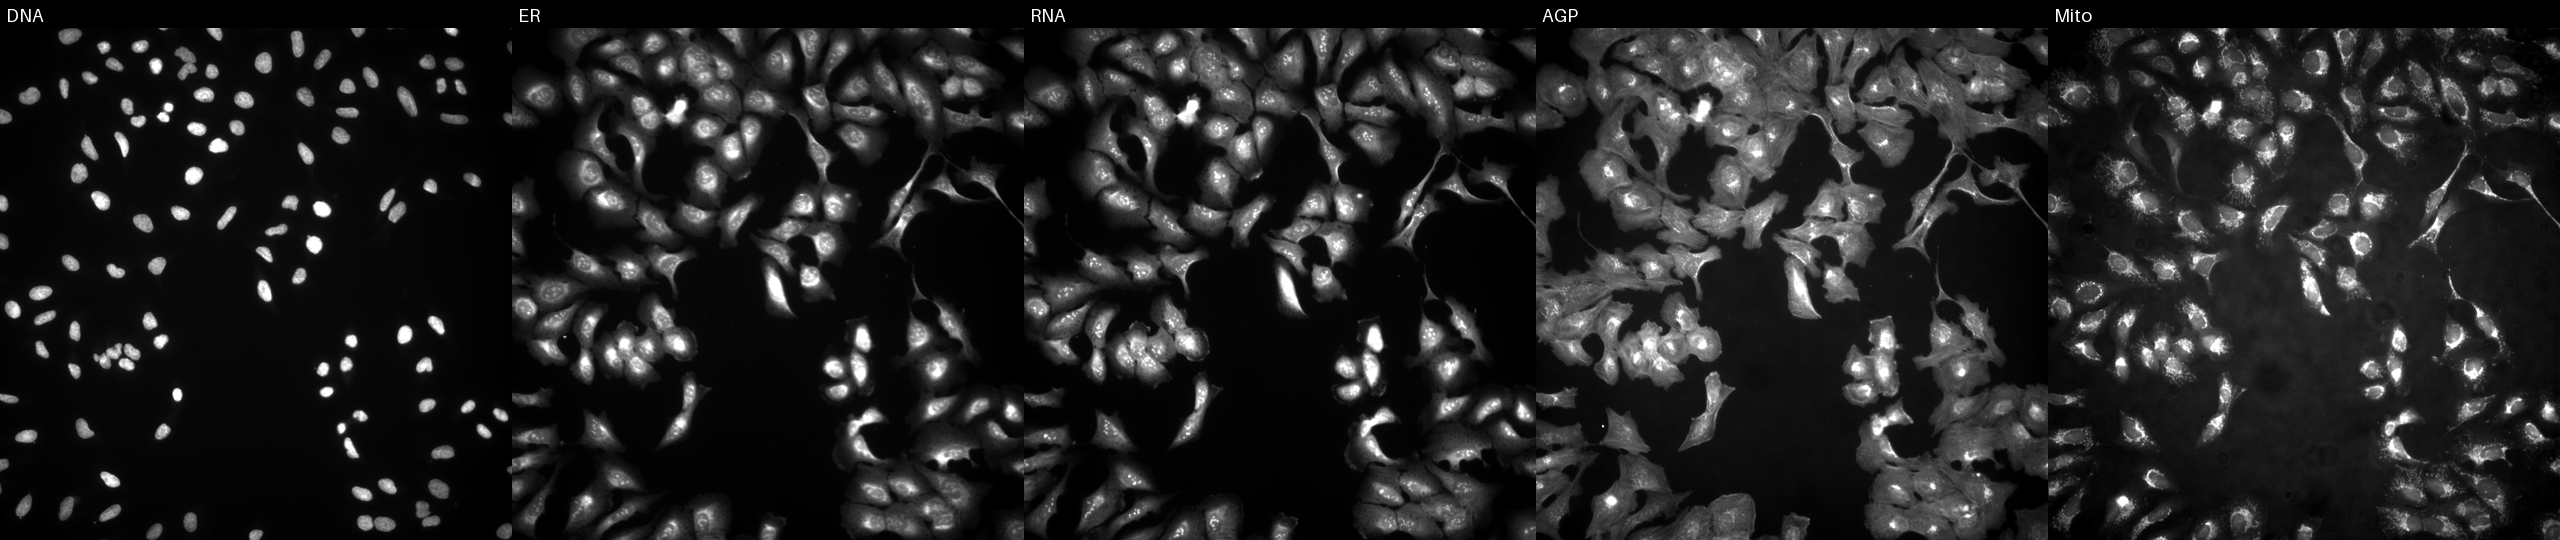
Five-channel Cell Painting image of U2OS cells transduced with an ORF construct for PITHD1. Channels (left→right): DNA, ER, RNA, AGP, and Mito.